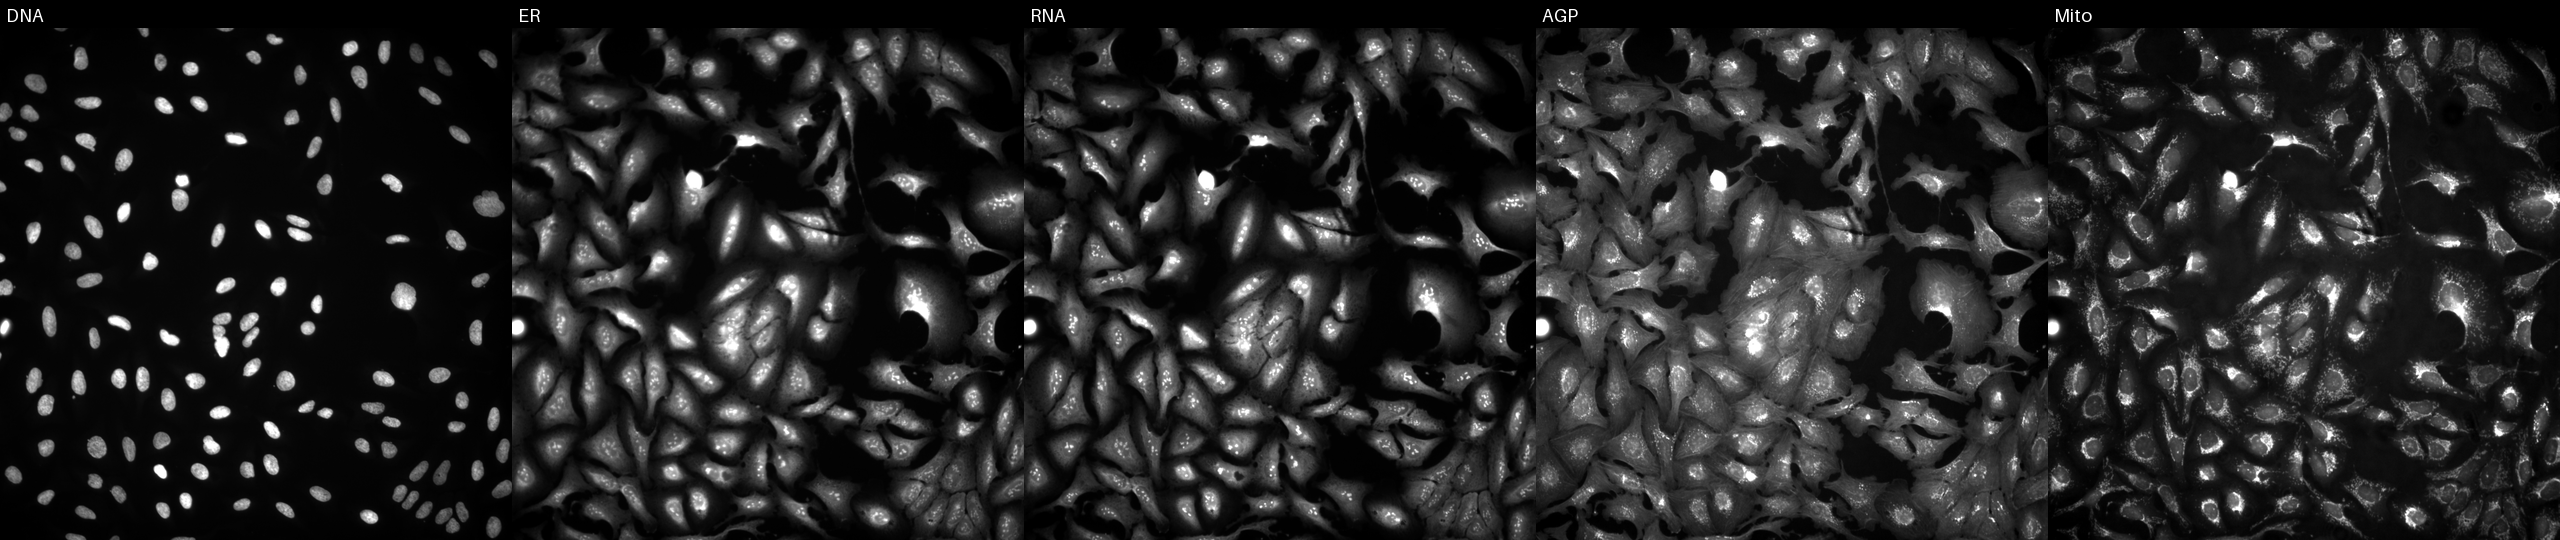
From left to right: DNA, ER, RNA, AGP, and Mito. U2OS osteosarcoma cells transduced with an ORF construct for TOR3A (JUMP id JCP2022_914932). Cell Painting assay, JUMP-CP dataset. Source 4, plate BR00124787, well G05.